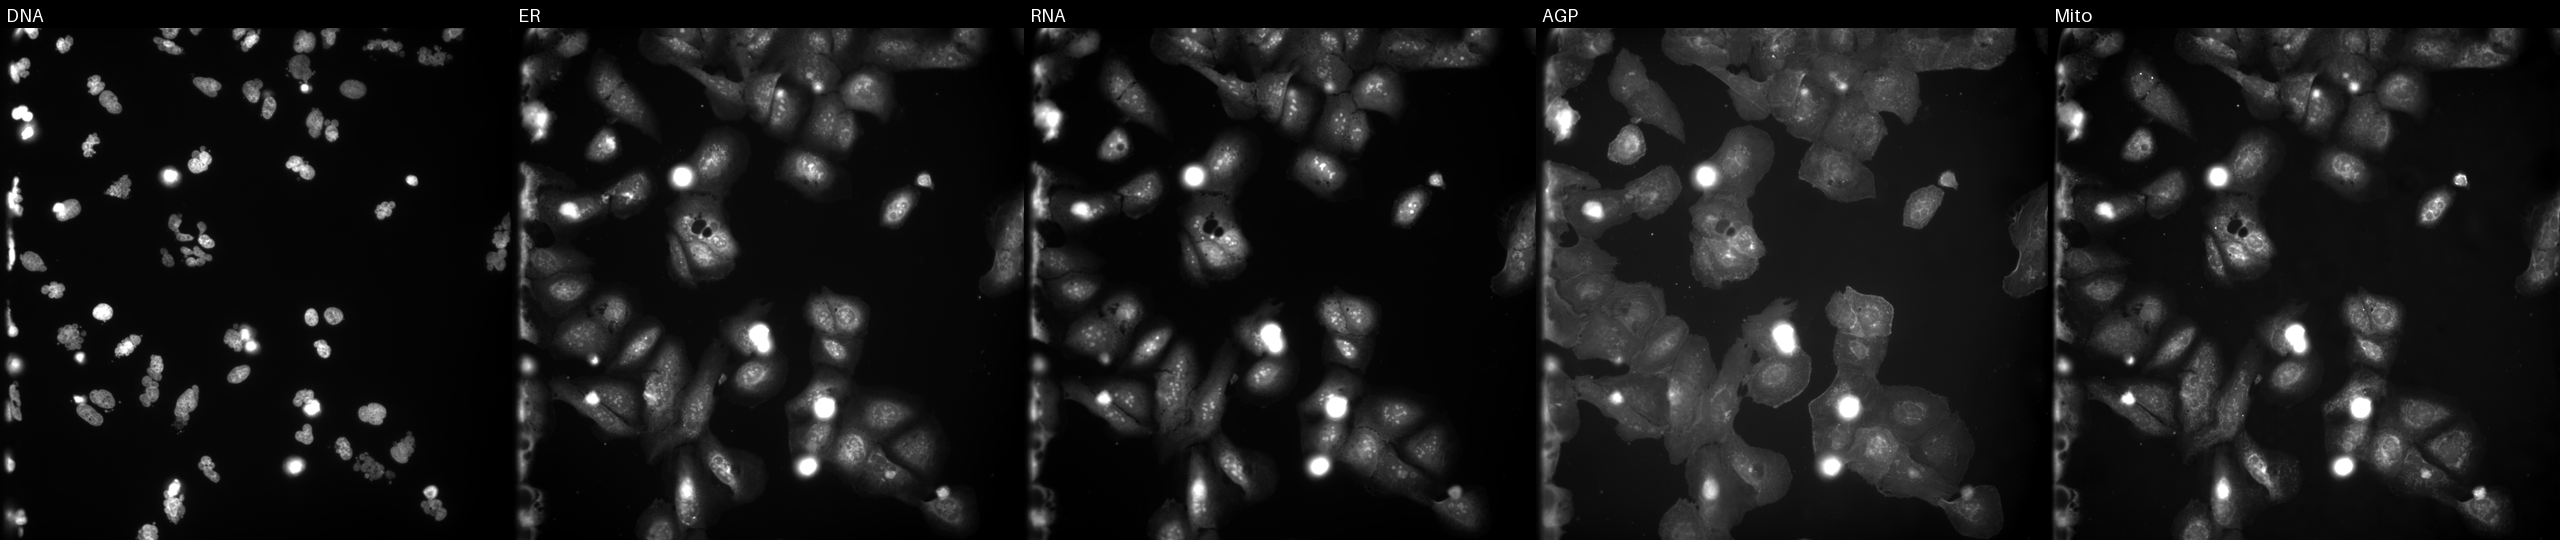
U2OS cells, Cell Painting assay, perturbed with a small-molecule compound (InChIKey WWSWFLFHNAGJJF-UHFFFAOYSA-N). Channels (left→right): DNA, ER, RNA, AGP, and Mito. Each panel is percentile-stretched 16-bit fluorescence. Source 9, plate GR00003381, well M08.